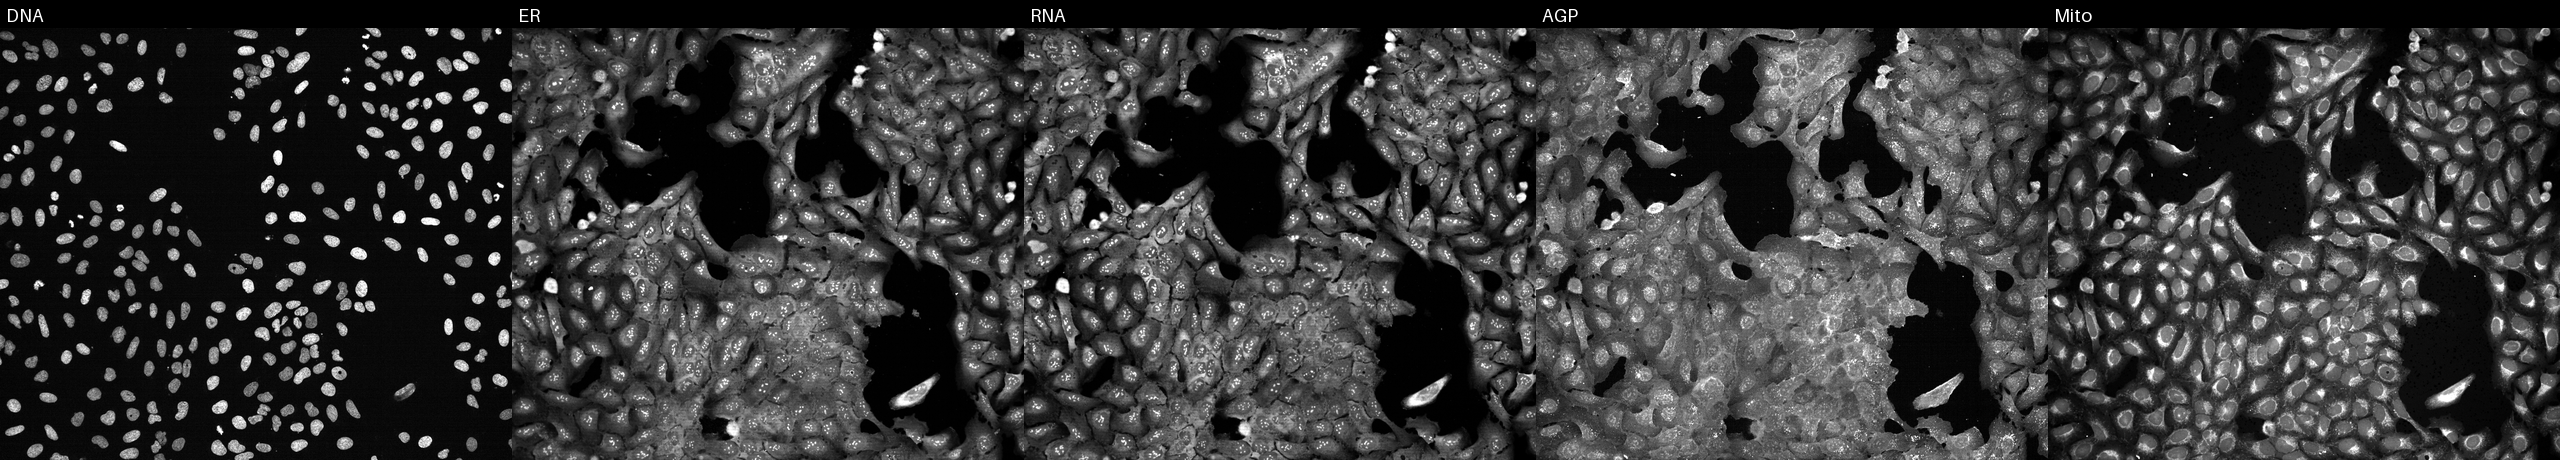
JUMP Cell Painting — CRISPR plate. U2OS cells with MTFMT knocked out by CRISPR (JUMP id JCP2022_804307). Panels show, left to right, Hoechst 33342, concanavalin A, SYTO 14, phalloidin and WGA, MitoTracker.